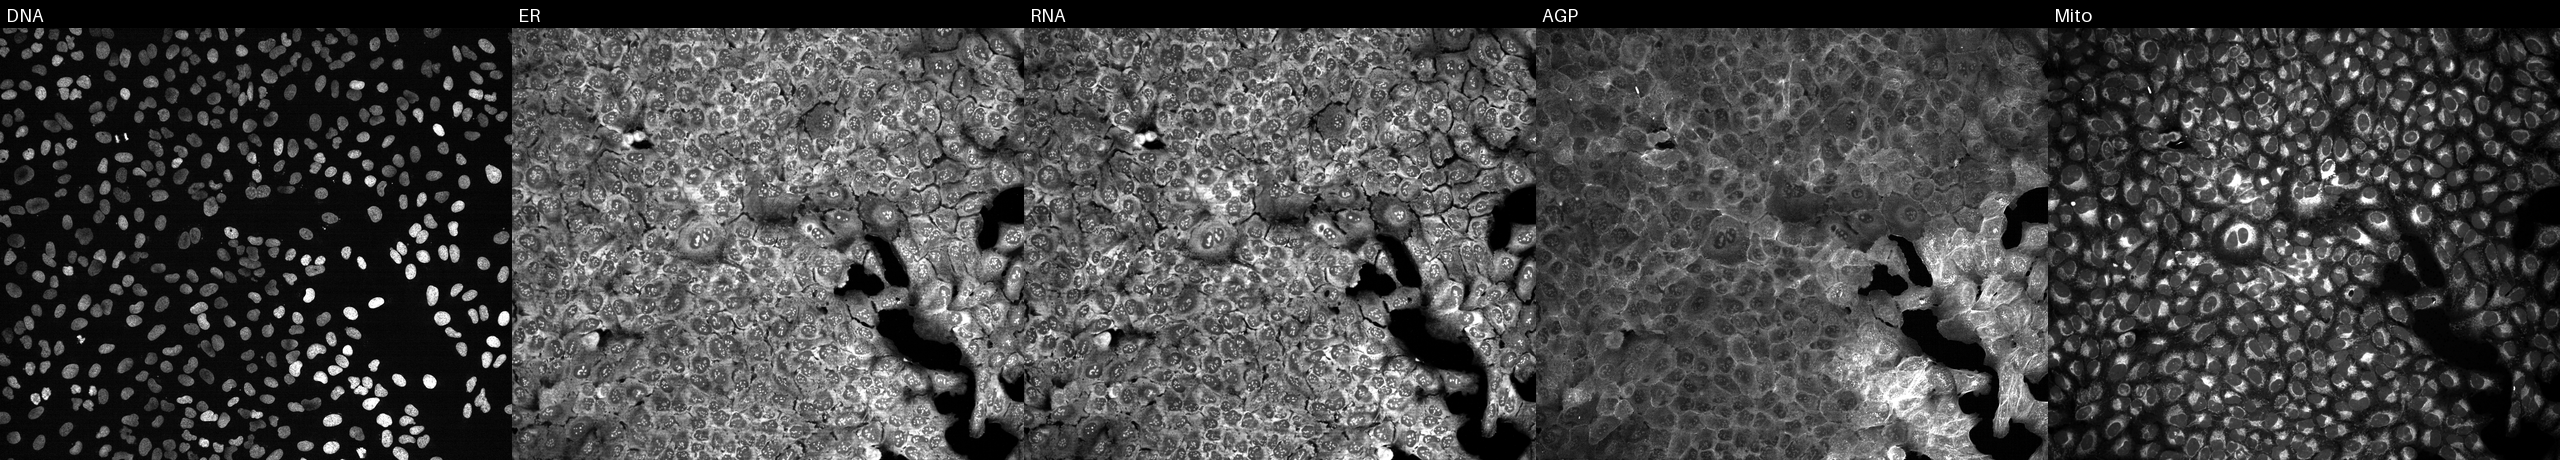
The five panels, left to right, show DNA (nuclei); ER (endoplasmic reticulum); RNA (nucleoli and cytoplasmic RNA); AGP (actin cytoskeleton, Golgi, and plasma membrane); Mito (mitochondria). U2OS osteosarcoma cells following CRISPR knockout of OGG1. Cell Painting assay, JUMP-CP dataset.